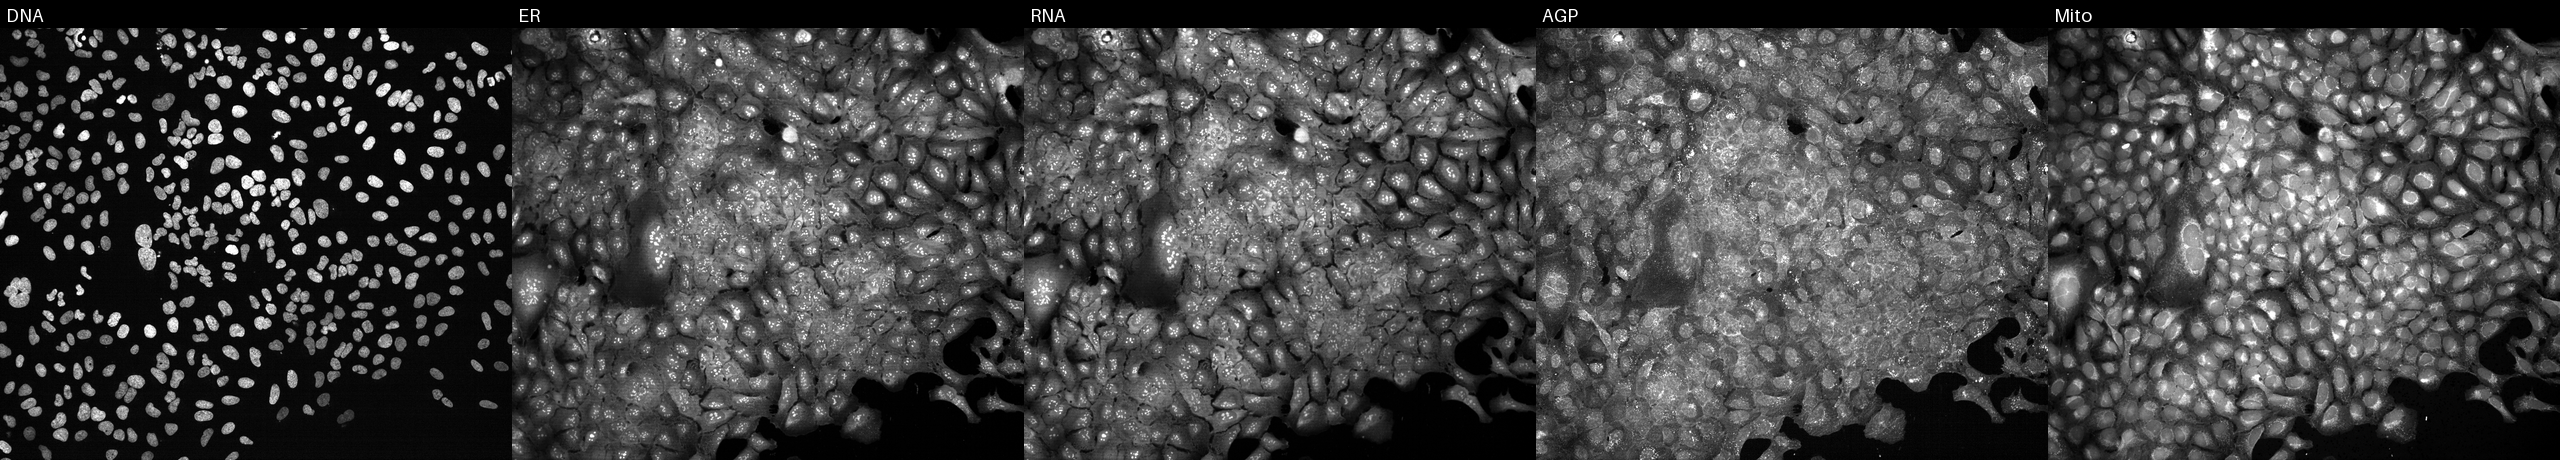
JUMP Cell Painting — CRISPR plate. U2OS cells following CRISPR knockout of HLCS (JUMP id JCP2022_803134). The five panels, left to right, show DNA (nuclei); ER (endoplasmic reticulum); RNA (nucleoli and cytoplasmic RNA); AGP (actin cytoskeleton, Golgi, and plasma membrane); Mito (mitochondria).